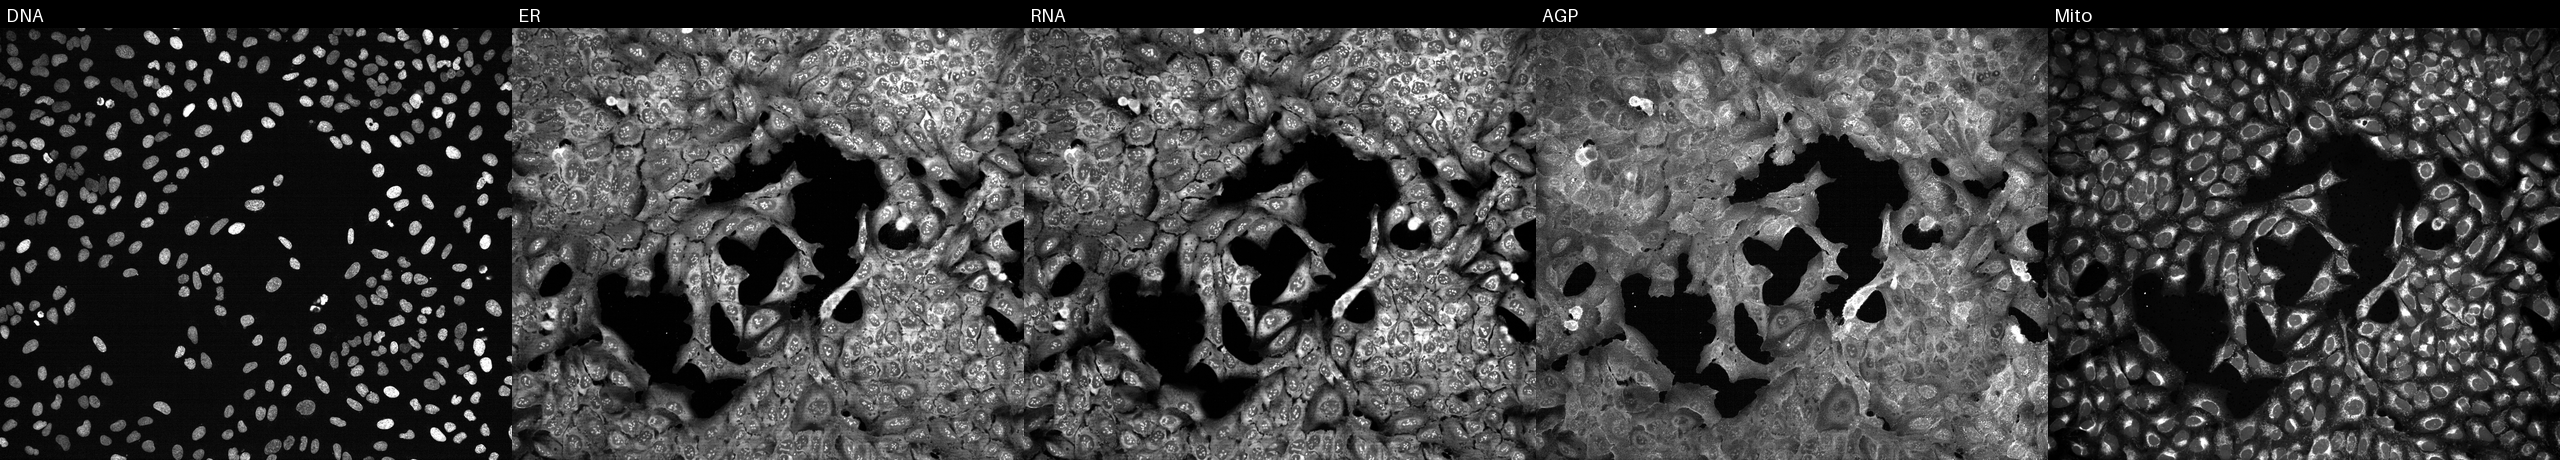
This image strip shows the five Cell Painting channels for a single field of U2OS cells following CRISPR knockout of ACSL3. From left to right: DNA (nuclei); ER (endoplasmic reticulum); RNA (nucleoli and cytoplasmic RNA); AGP (actin cytoskeleton, Golgi, and plasma membrane); Mito (mitochondria).